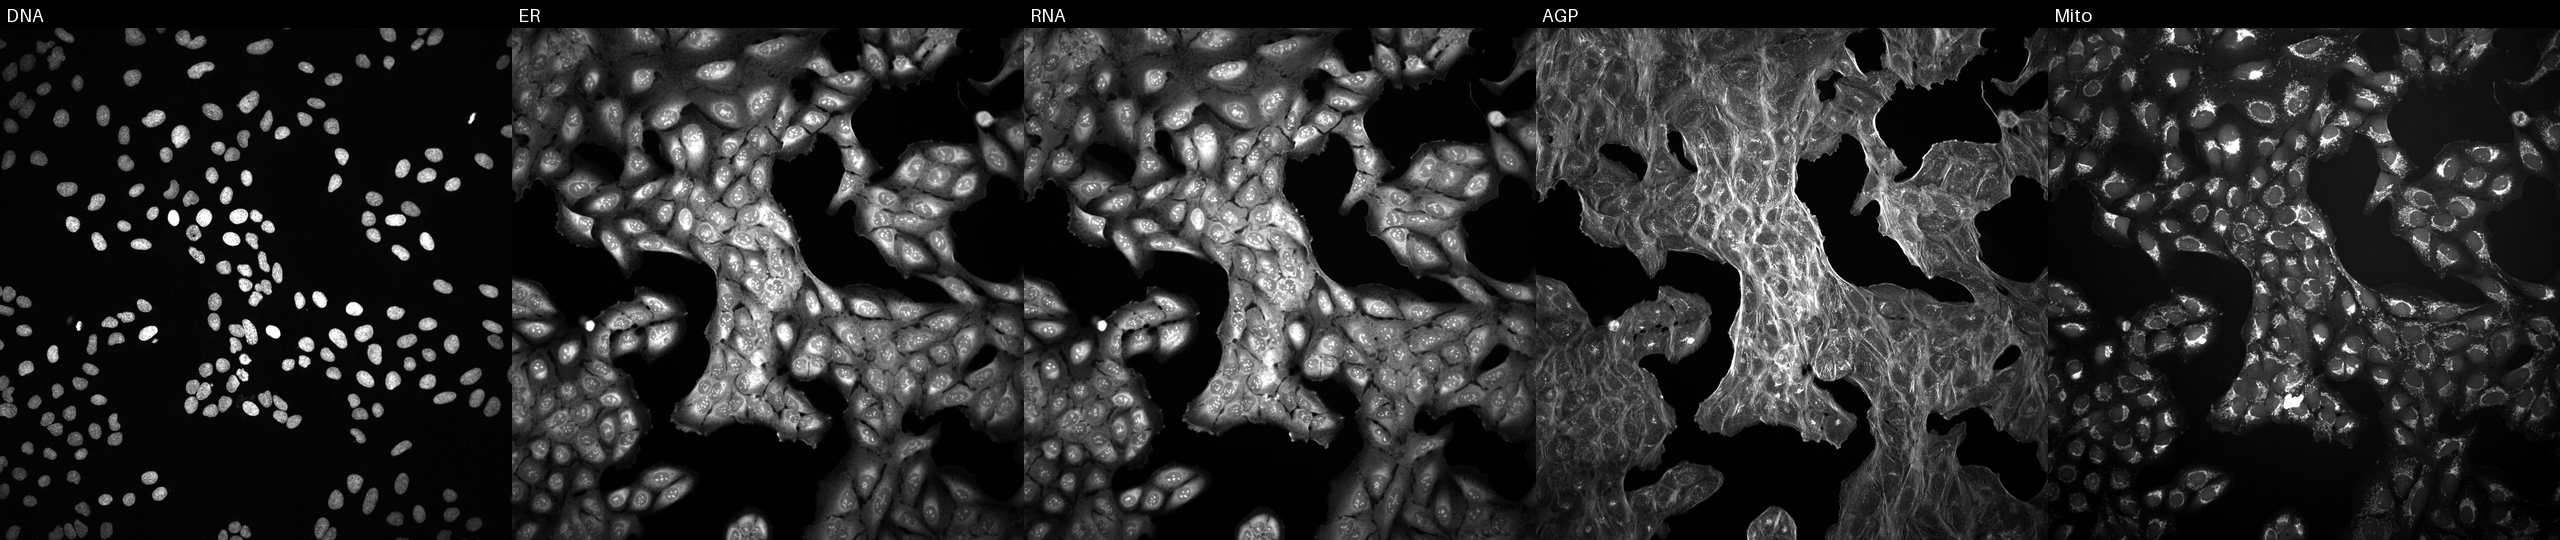
Five-channel Cell Painting image of U2OS cells perturbed with a small-molecule compound (InChIKey ZJVFLBOZORBYFE-UHFFFAOYSA-N) [SMILES: CC(C)C(=O)c1c(C(C)C)nn2ccccc12] (JUMP id JCP2022_113779). From left to right: DNA (nuclei); ER (endoplasmic reticulum); RNA (nucleoli and cytoplasmic RNA); AGP (actin cytoskeleton, Golgi, and plasma membrane); Mito (mitochondria).